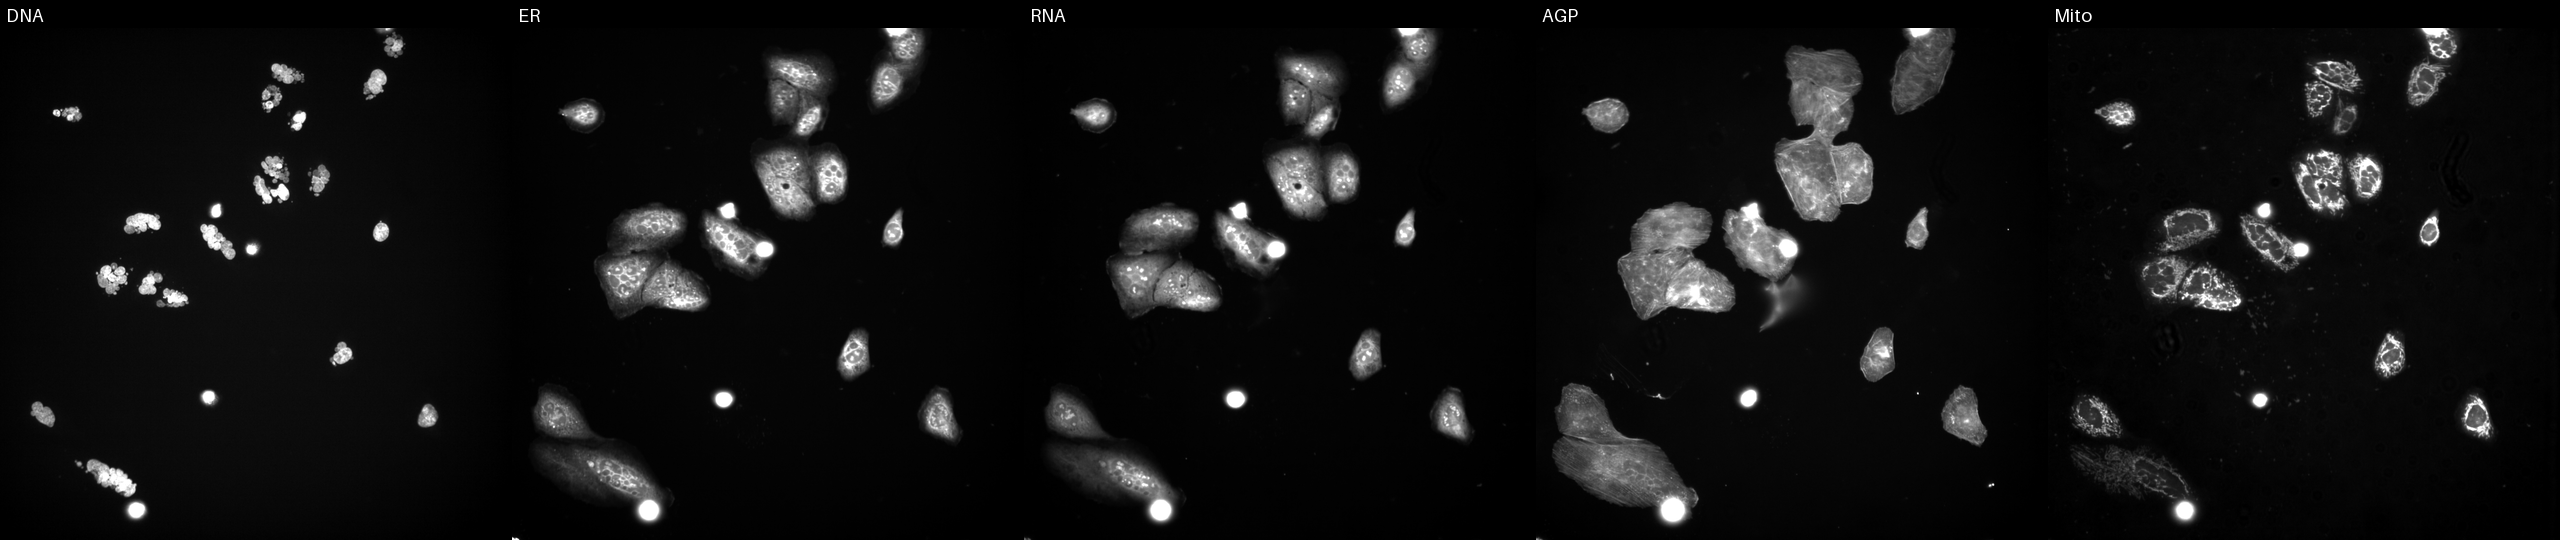
Five-channel Cell Painting image of U2OS cells exposed to a small-molecule compound (InChIKey QXRSDHAAWVKZLJ-UHFFFAOYSA-N). Channels (left→right): DNA (nuclei); ER (endoplasmic reticulum); RNA (nucleoli and cytoplasmic RNA); AGP (actin cytoskeleton, Golgi, and plasma membrane); Mito (mitochondria). Source 3, plate JCPQC051, well D10.